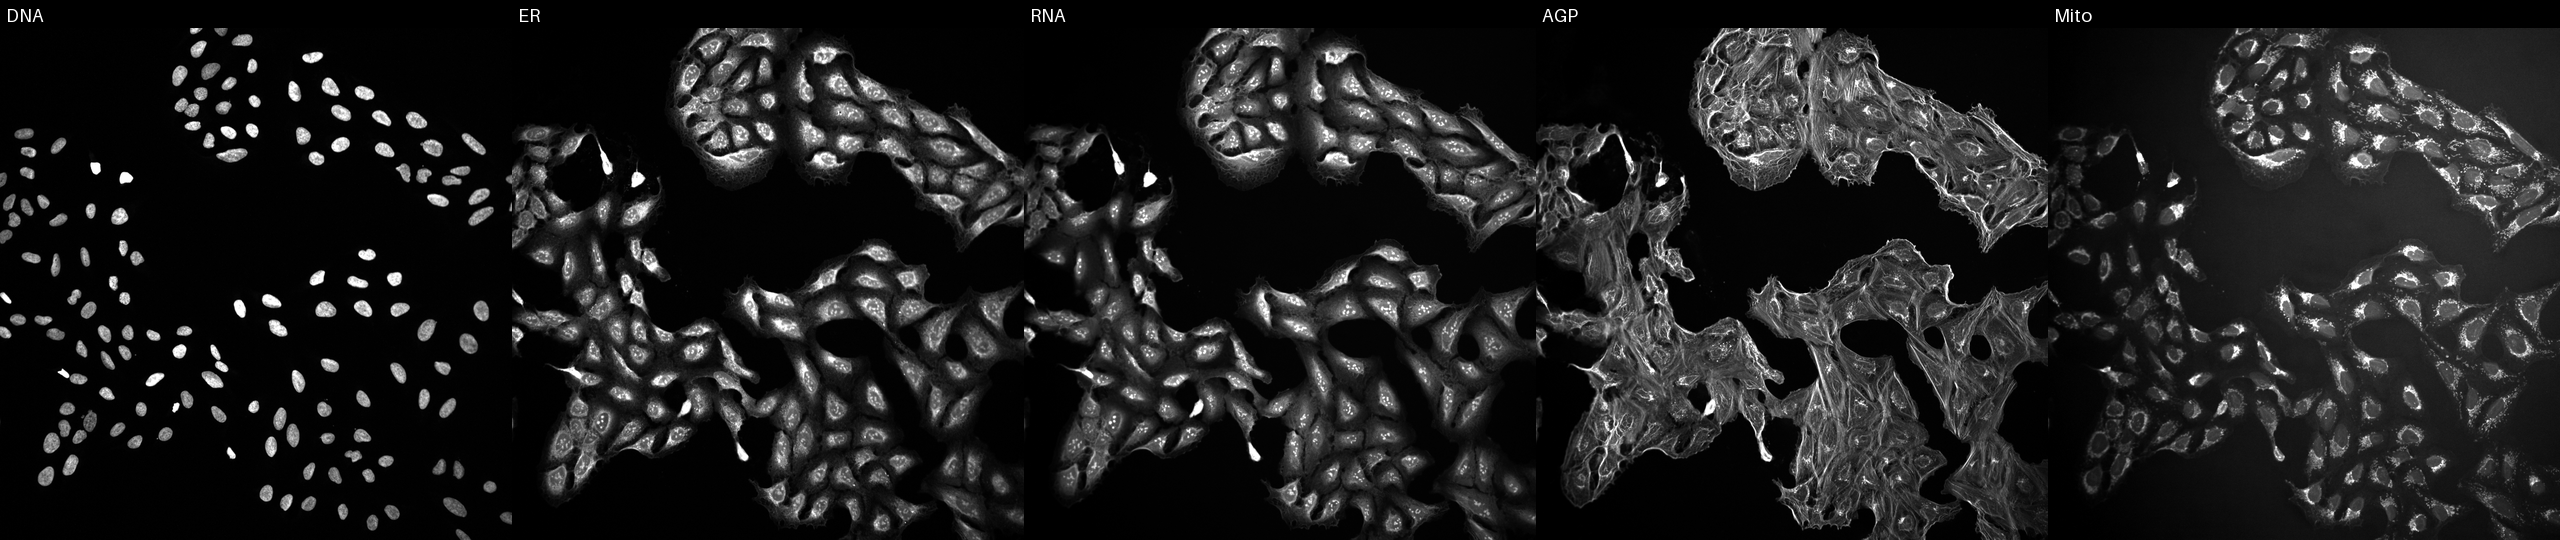
Five-channel Cell Painting image of U2OS cells exposed to a small-molecule compound (InChIKey UFJGFNHRMPMALC-UHFFFAOYSA-N). Channels (left→right): Hoechst 33342, concanavalin A, SYTO 14, phalloidin and WGA, MitoTracker. Source 10, plate Dest210727-153003, well I19.